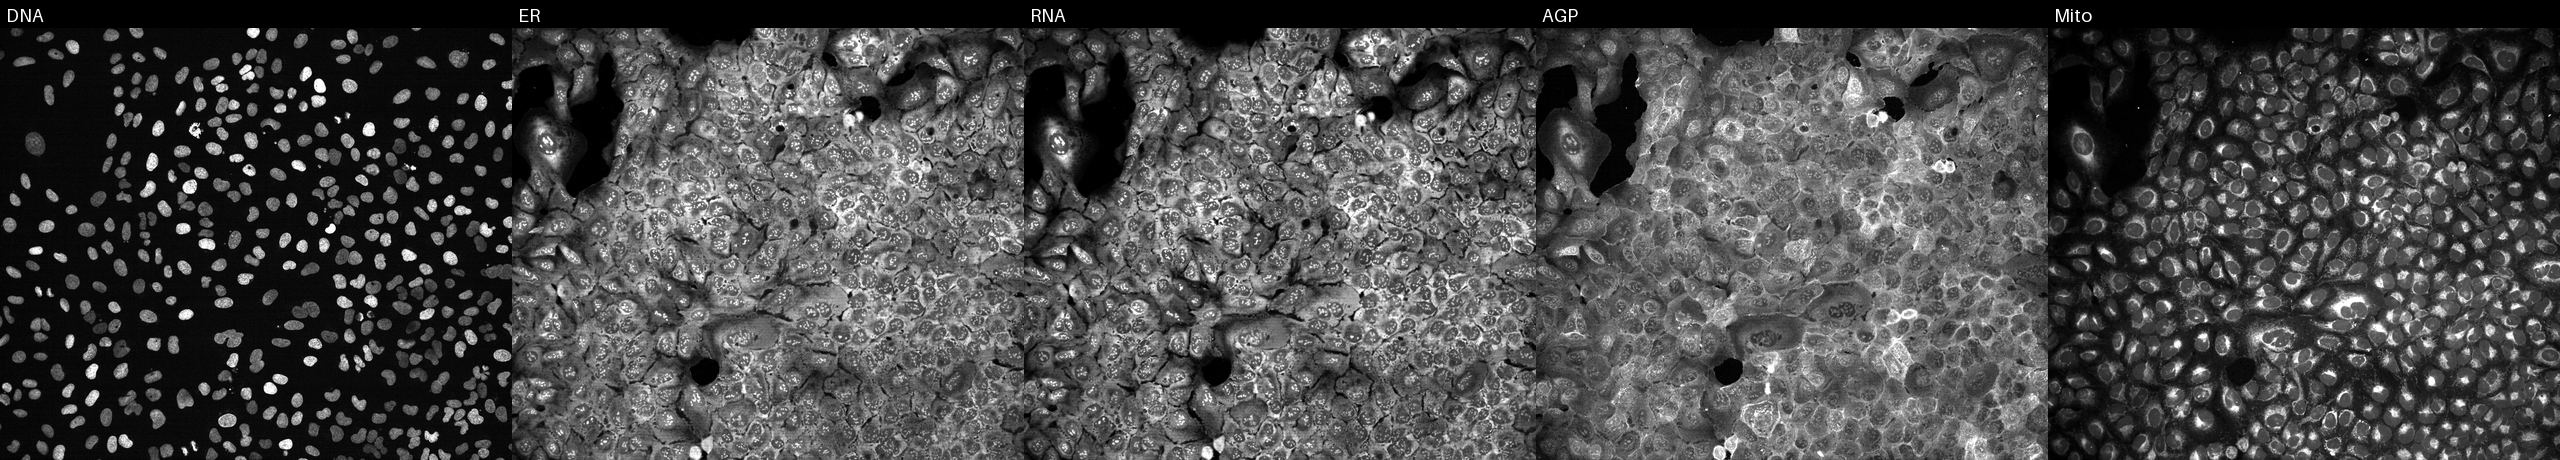
U2OS cells, Cell Painting assay, CRISPR-edited to disrupt ATP6V0D2 (JUMP id JCP2022_800731). Channels (left→right): DNA (nuclei); ER (endoplasmic reticulum); RNA (nucleoli and cytoplasmic RNA); AGP (actin cytoskeleton, Golgi, and plasma membrane); Mito (mitochondria). Each panel is percentile-stretched 16-bit fluorescence. Source 13, plate CP-CC9-R2-02, well D17.